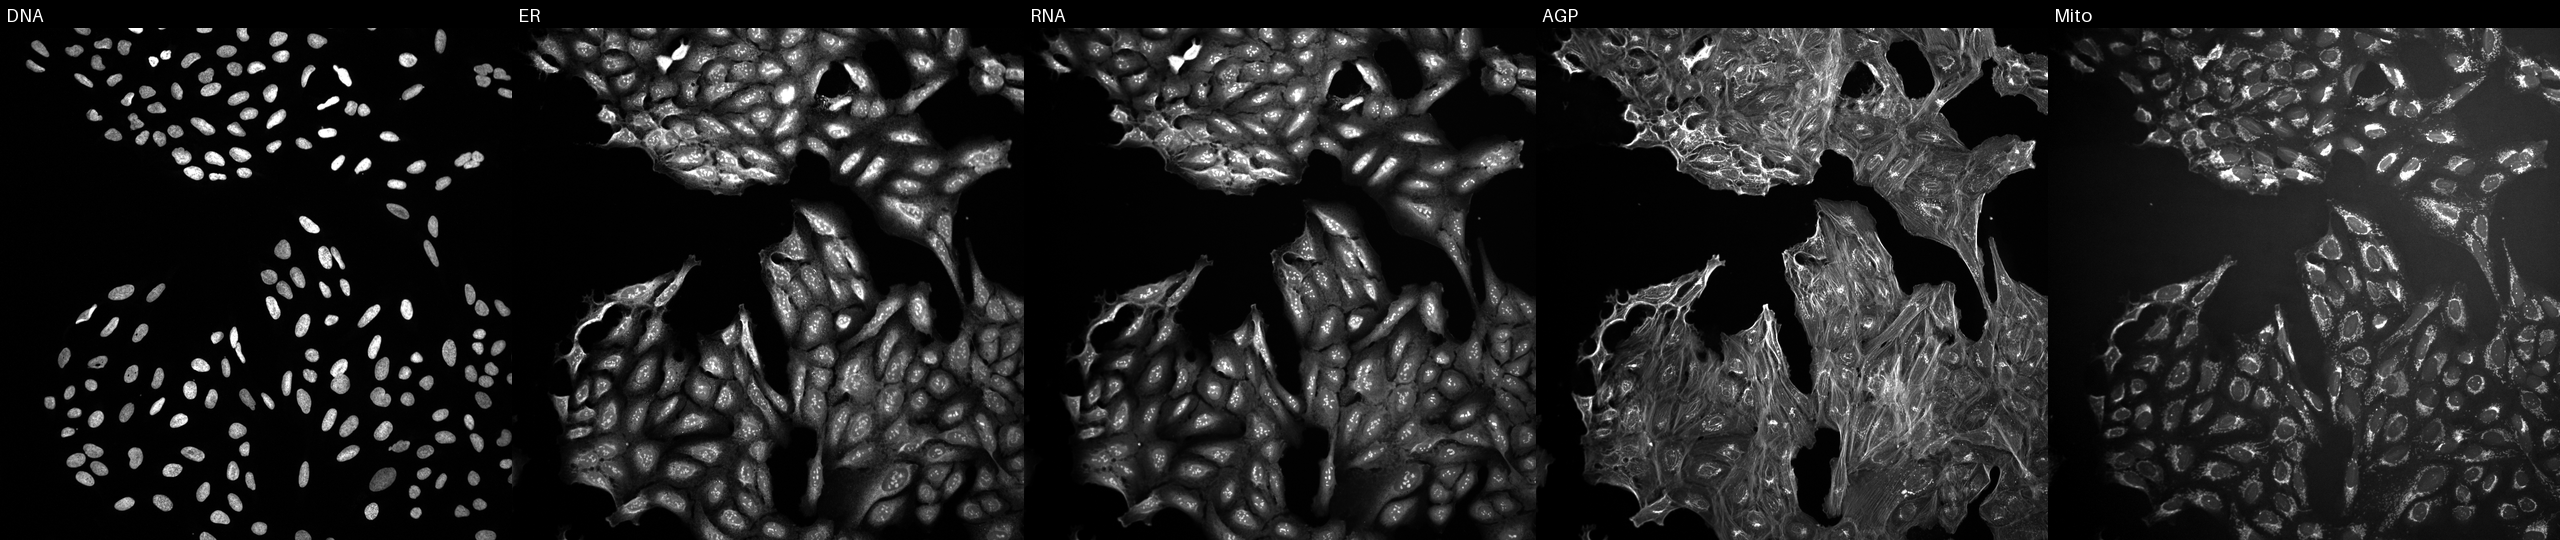
Five-channel Cell Painting image of U2OS cells exposed to a small-molecule compound (InChIKey WXPNDRBBWZMPQG-UHFFFAOYSA-N). The five panels, left to right, show DNA (nuclei); ER (endoplasmic reticulum); RNA (nucleoli and cytoplasmic RNA); AGP (actin cytoskeleton, Golgi, and plasma membrane); Mito (mitochondria). Source 10, plate Dest210726-160150, well F23.